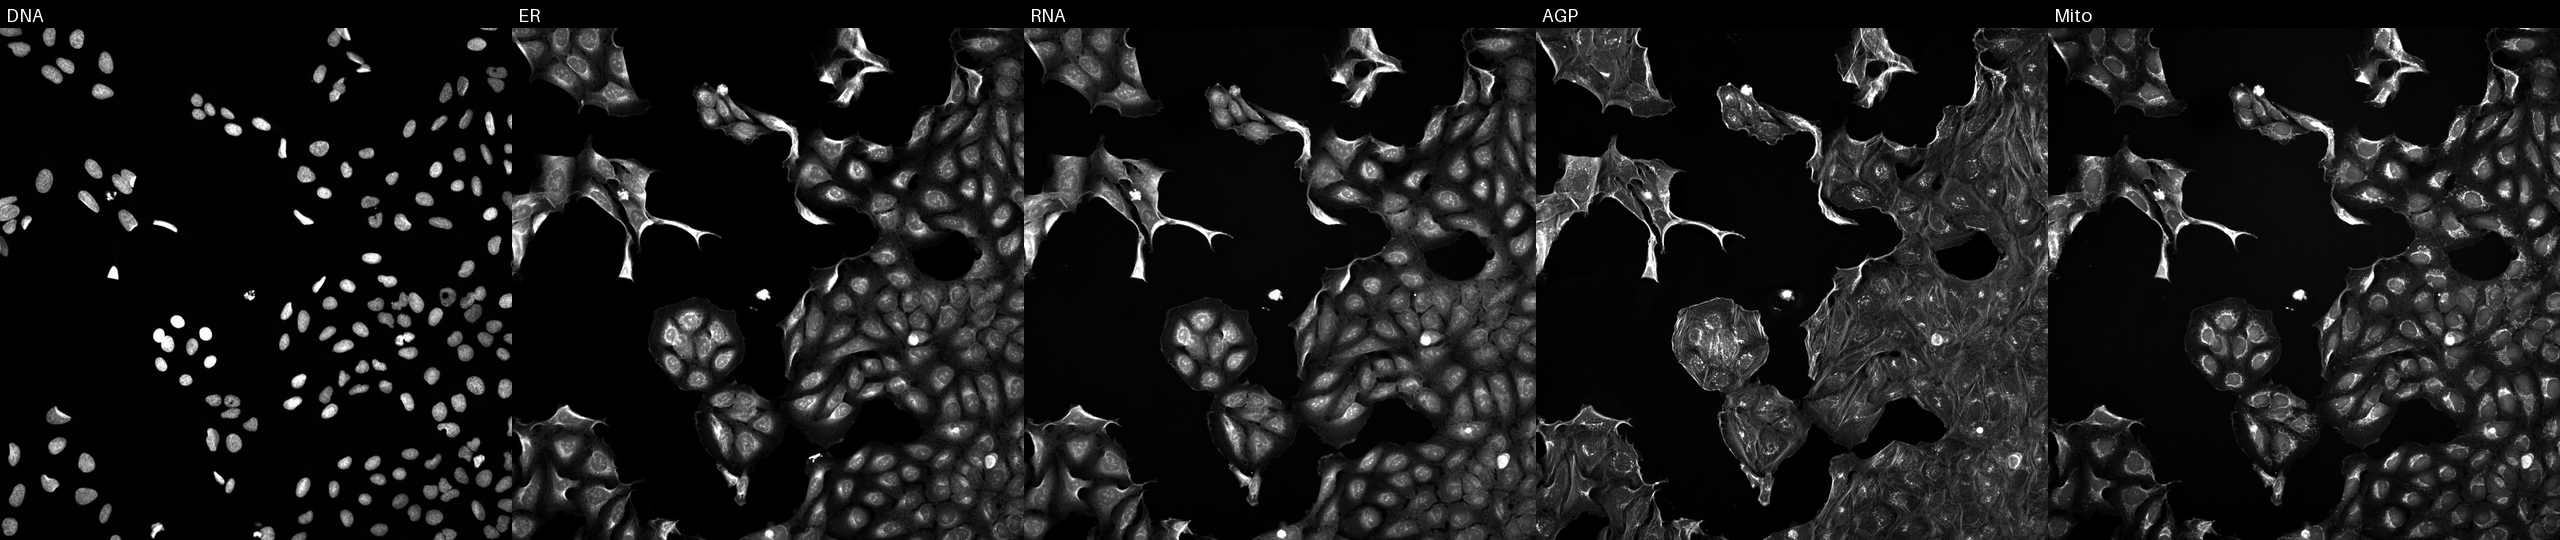
JUMP Cell Painting — TARGET2 plate. U2OS cells treated with DMSO vehicle only (negative control) (JUMP id JCP2022_033924). Channels (left→right): Hoechst 33342, concanavalin A, SYTO 14, phalloidin and WGA, MitoTracker. Source 5, plate ACPJUM012, well H02.